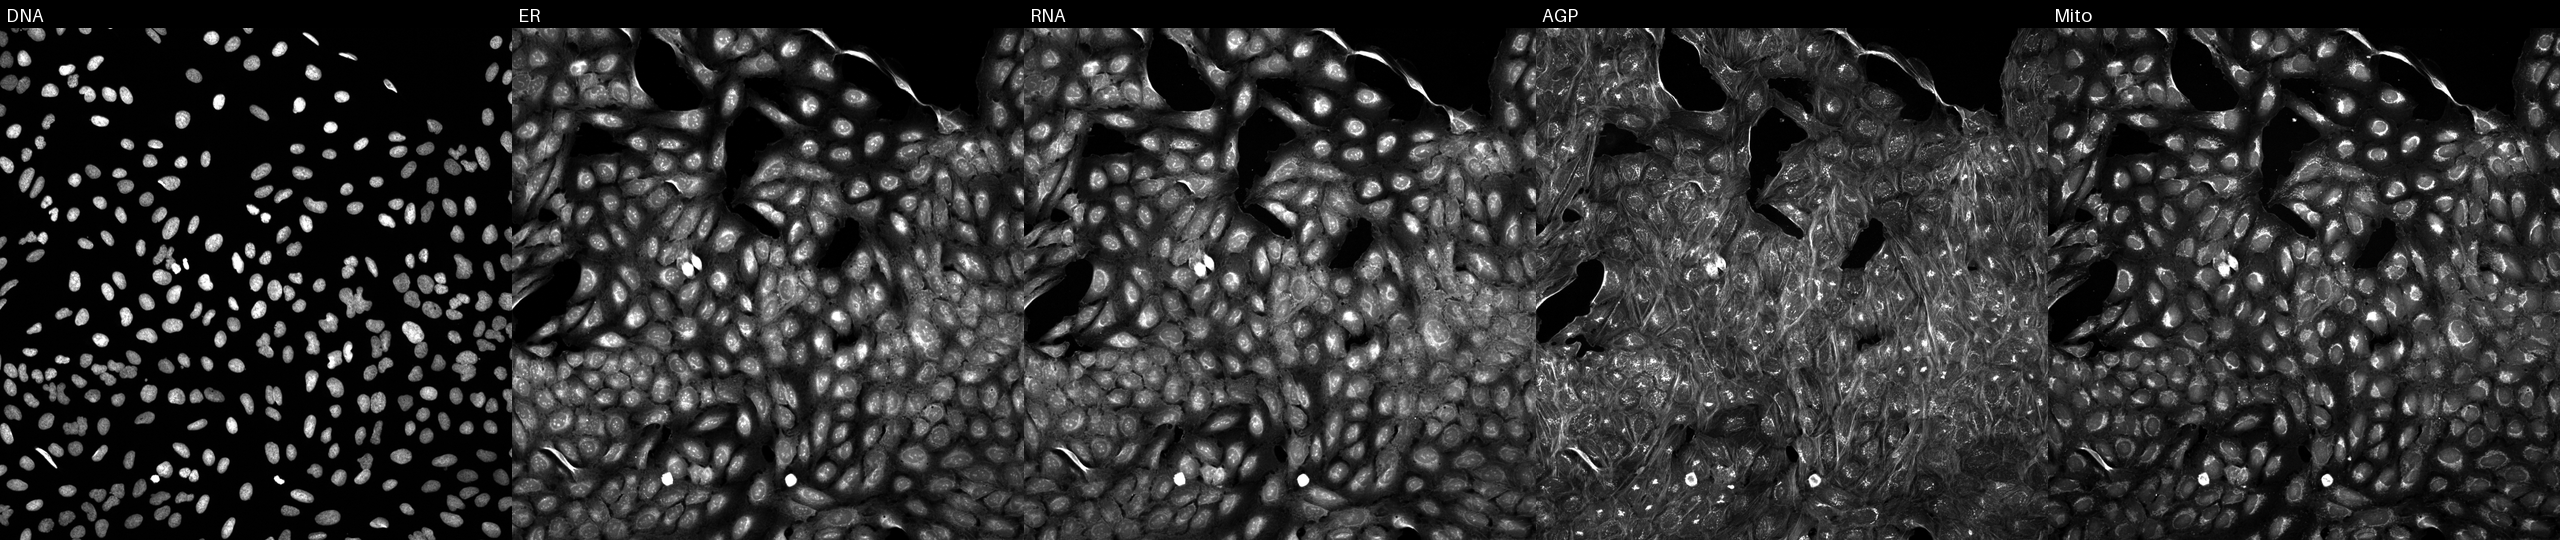
Five-channel Cell Painting image of U2OS cells treated with a small-molecule compound (InChIKey NEDJJFPBXAXYSB-UHFFFAOYSA-N) [SMILES: Cc1noc(C2COCCN2Cc2cccc3[nH]ccc23)n1]. From left to right: DNA (nuclei); ER (endoplasmic reticulum); RNA (nucleoli and cytoplasmic RNA); AGP (actin cytoskeleton, Golgi, and plasma membrane); Mito (mitochondria). Source 5, plate APTJUM106, well G09.